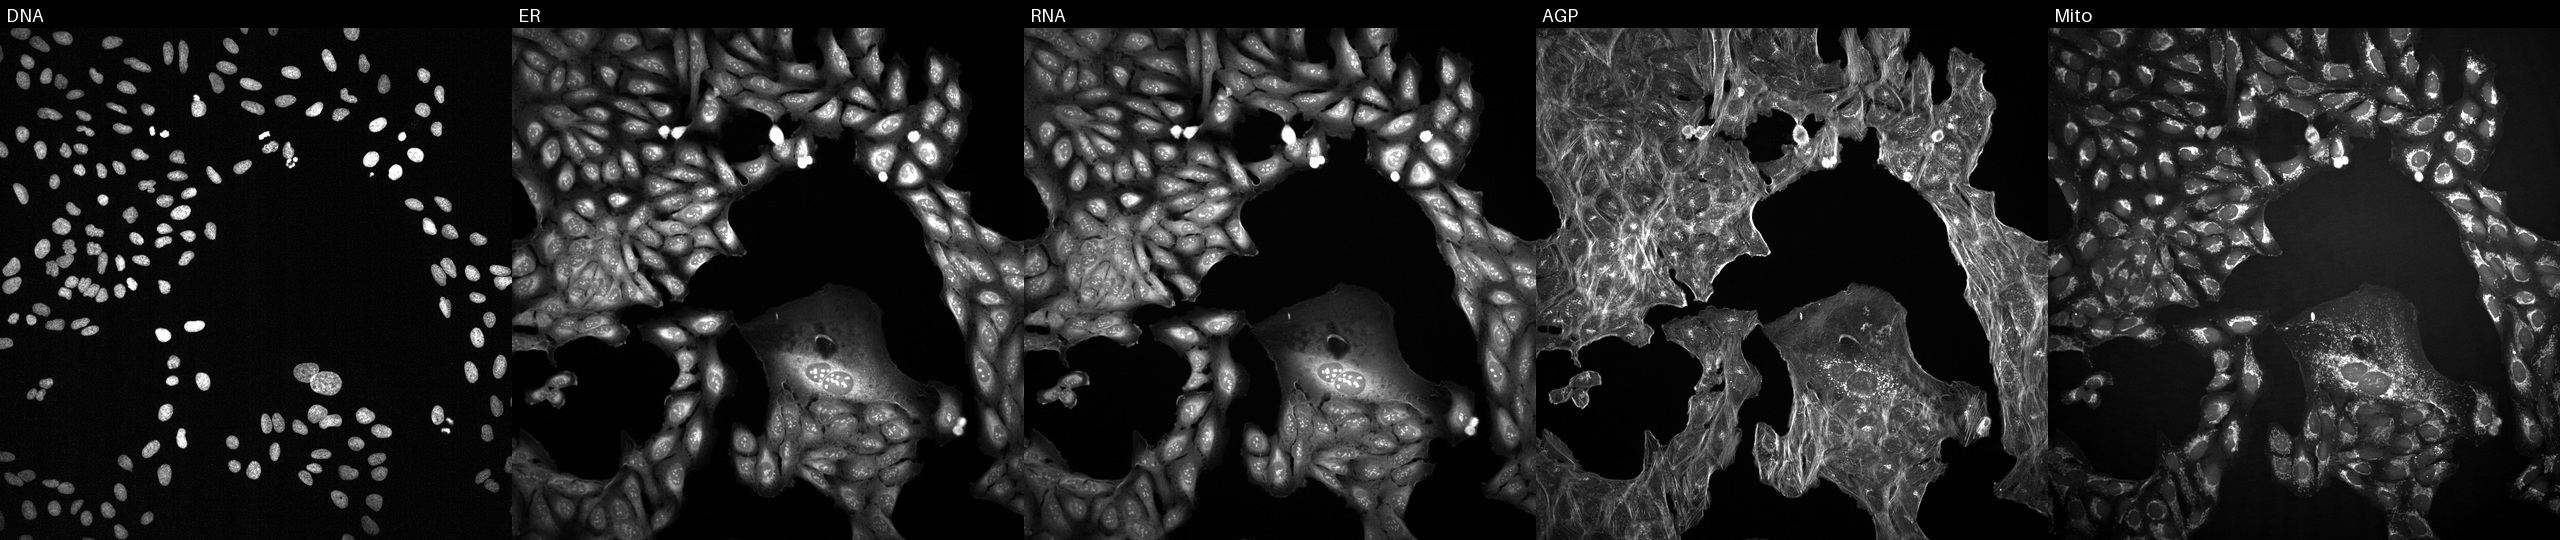
From left to right: DNA (nuclei); ER (endoplasmic reticulum); RNA (nucleoli and cytoplasmic RNA); AGP (actin cytoskeleton, Golgi, and plasma membrane); Mito (mitochondria). U2OS osteosarcoma cells perturbed with a small-molecule compound (InChIKey UCAGLBKTLXCODC-UHFFFAOYSA-N) (JUMP id JCP2022_088224). Cell Painting assay, JUMP-CP dataset. Source 2, plate 1053600674, well K03.